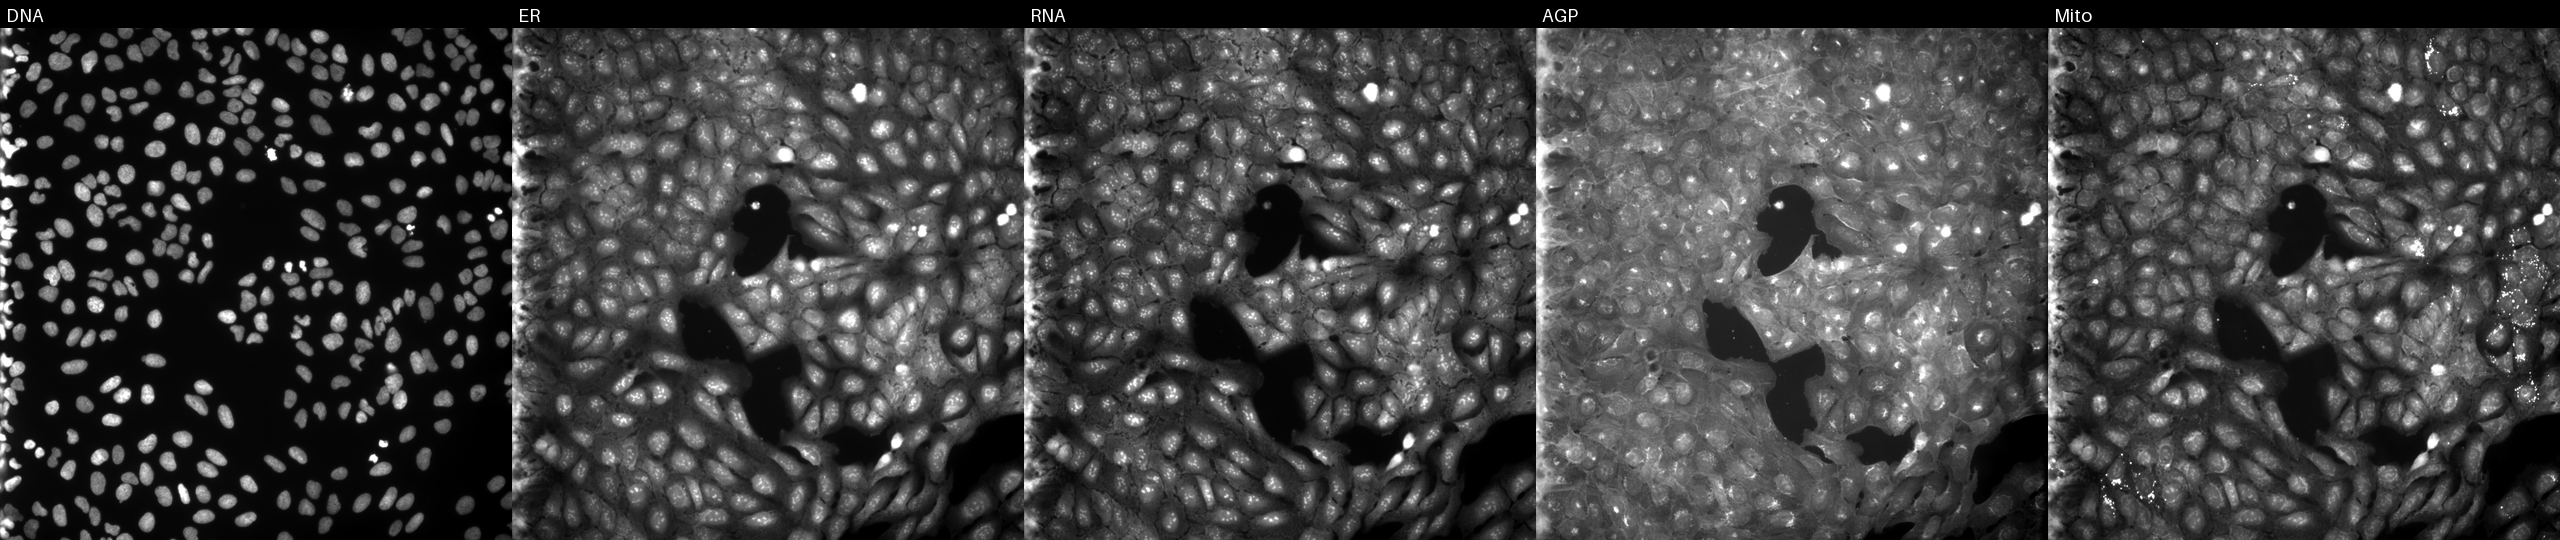
Panels show, left to right, DNA, ER, RNA, AGP, and Mito. U2OS osteosarcoma cells exposed to a small-molecule compound [SMILES: CCN(CC)S(=O)(=O)c1ccc(C(=O)N=c2[nH]nc(C(C)C)s2)cc1]. Cell Painting assay, JUMP-CP dataset.